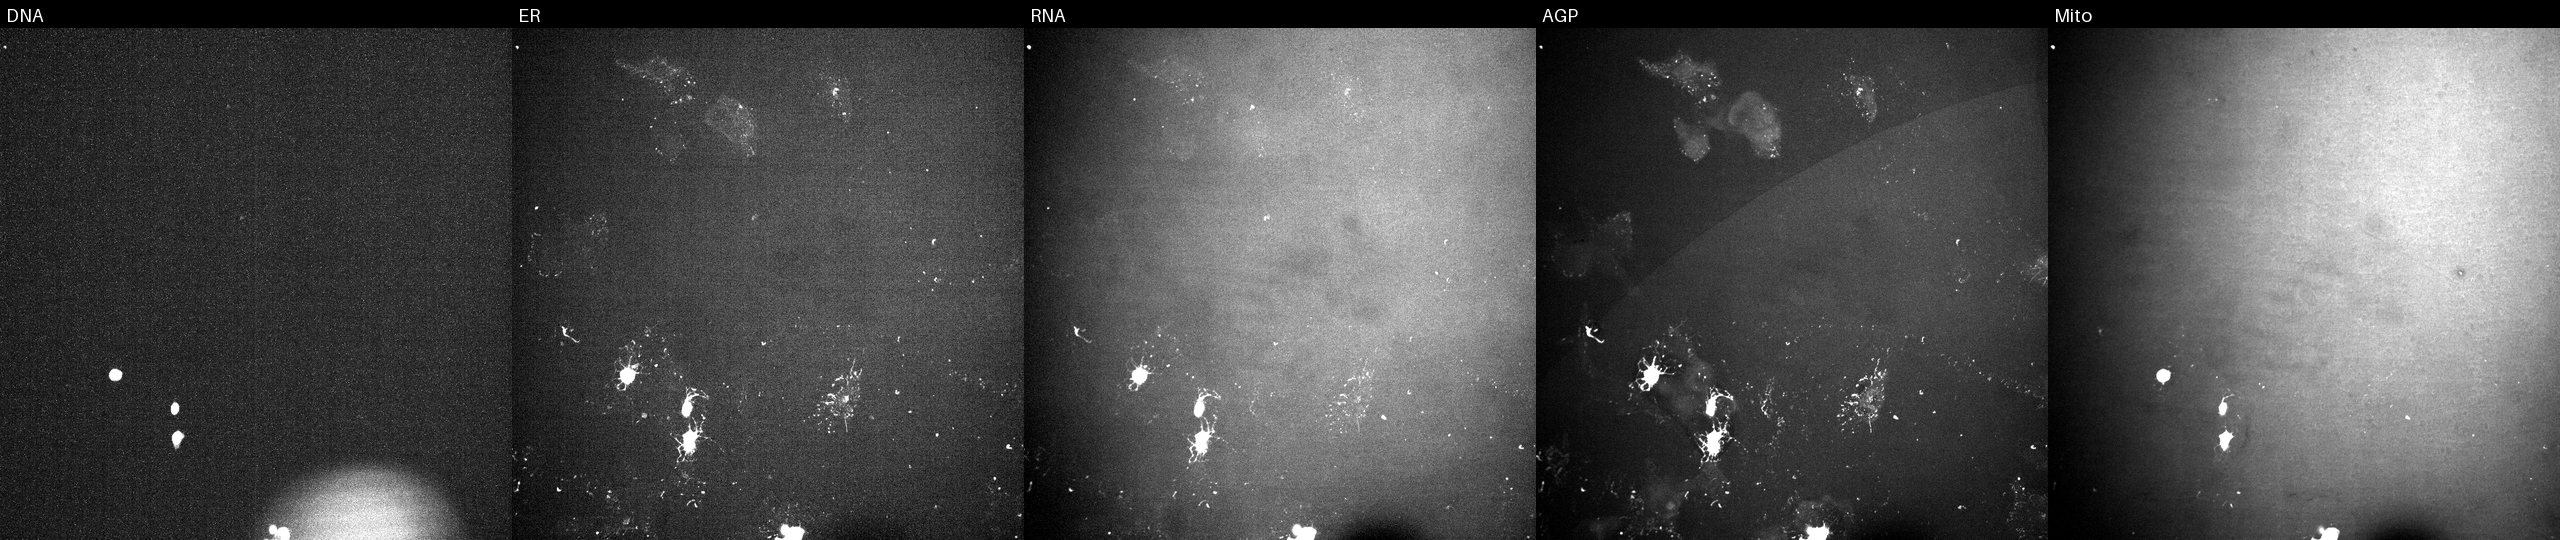
U2OS cells, Cell Painting assay, exposed to a small-molecule compound (InChIKey IAYGCINLNONXHY-UHFFFAOYSA-N). From left to right: DNA, ER, RNA, AGP, and Mito. Each panel is percentile-stretched 16-bit fluorescence.